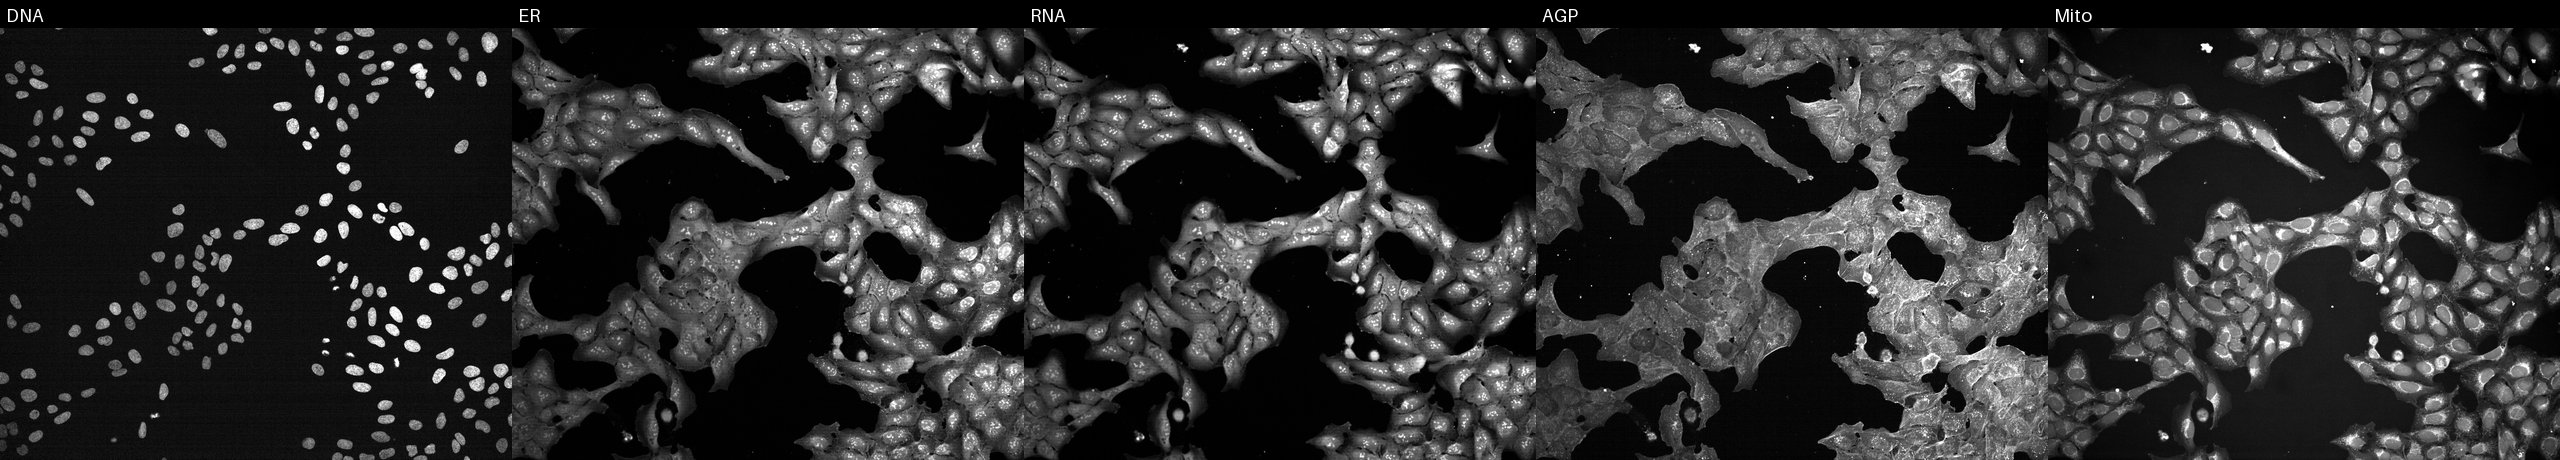
High-content fluorescence microscopy (Cell Painting). Cell line: U2OS. Perturbation: perturbed with a small-molecule compound. Panels show, left to right, DNA (nuclei); ER (endoplasmic reticulum); RNA (nucleoli and cytoplasmic RNA); AGP (actin cytoskeleton, Golgi, and plasma membrane); Mito (mitochondria).